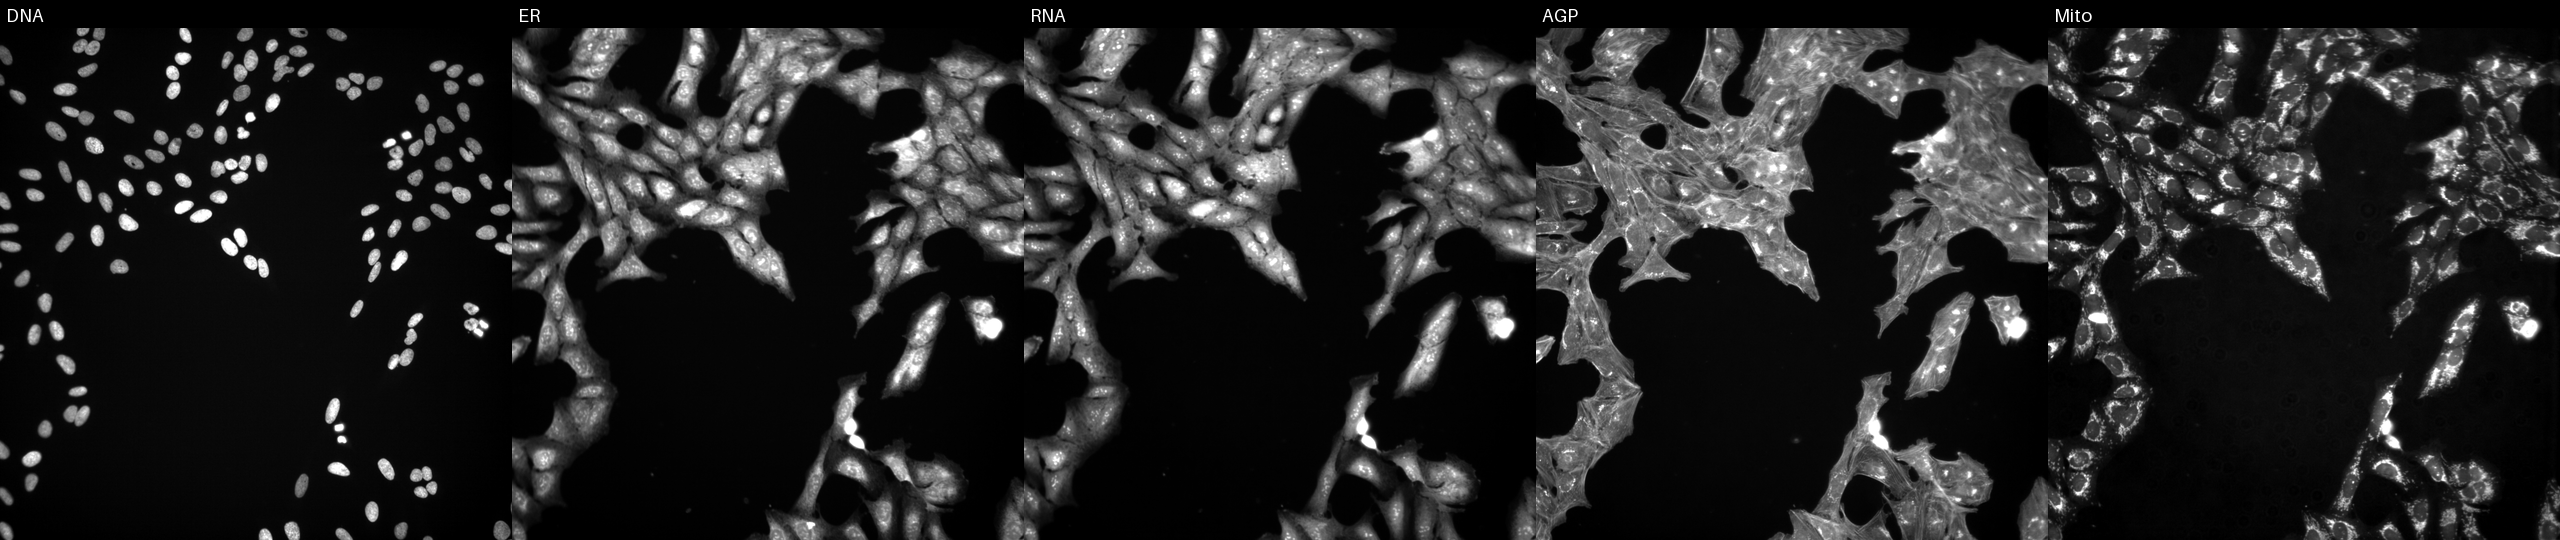
U2OS cells, Cell Painting assay, exposed to a small-molecule compound (InChIKey FNHKPVJBJVTLMP-UHFFFAOYSA-N). Panels show, left to right, DNA, ER, RNA, AGP, and Mito. Each panel is percentile-stretched 16-bit fluorescence.